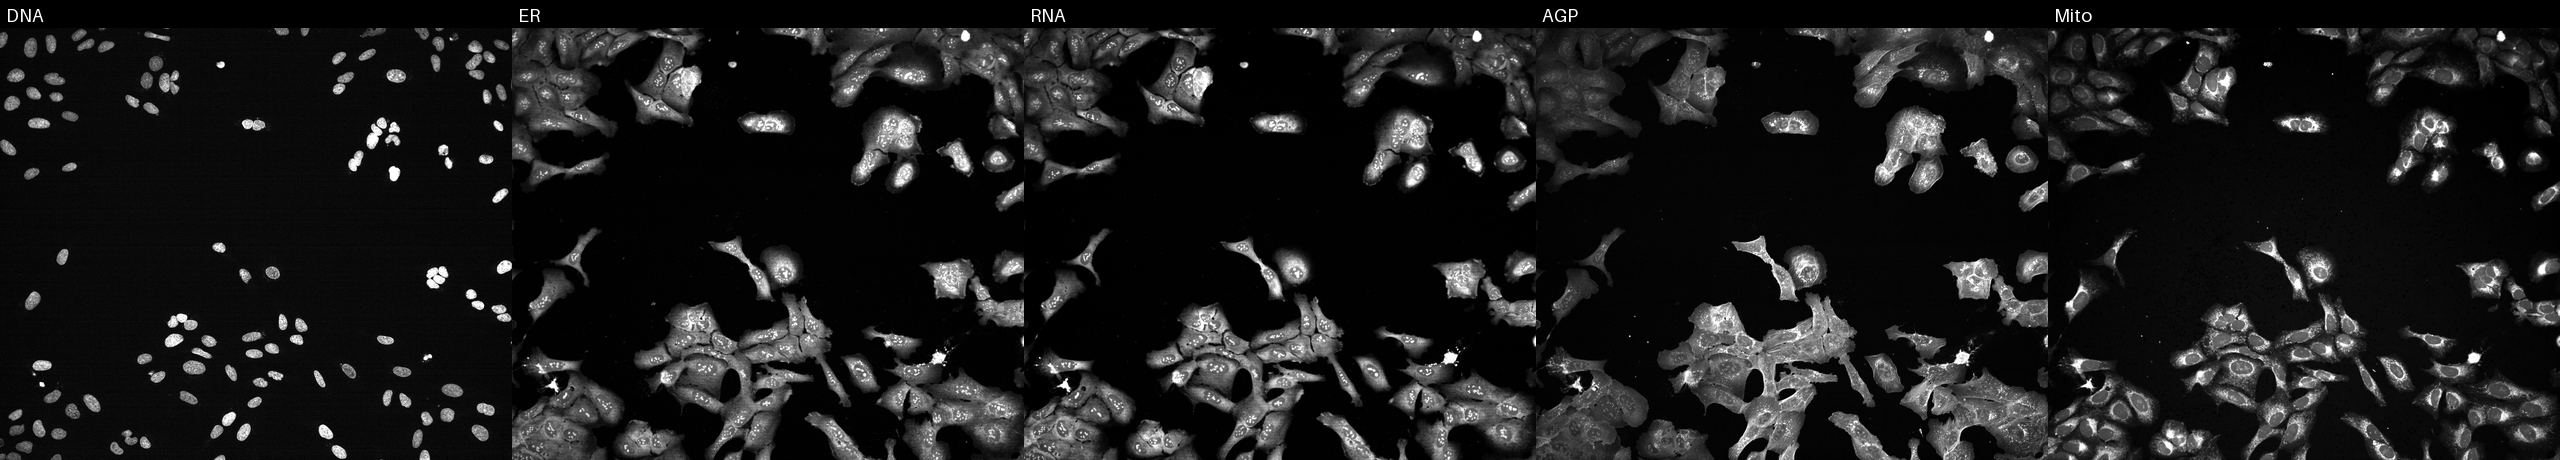
U2OS cells, Cell Painting assay, with CAPN15 knocked out by CRISPR. Panels show, left to right, DNA (nuclei); ER (endoplasmic reticulum); RNA (nucleoli and cytoplasmic RNA); AGP (actin cytoskeleton, Golgi, and plasma membrane); Mito (mitochondria). Each panel is percentile-stretched 16-bit fluorescence.